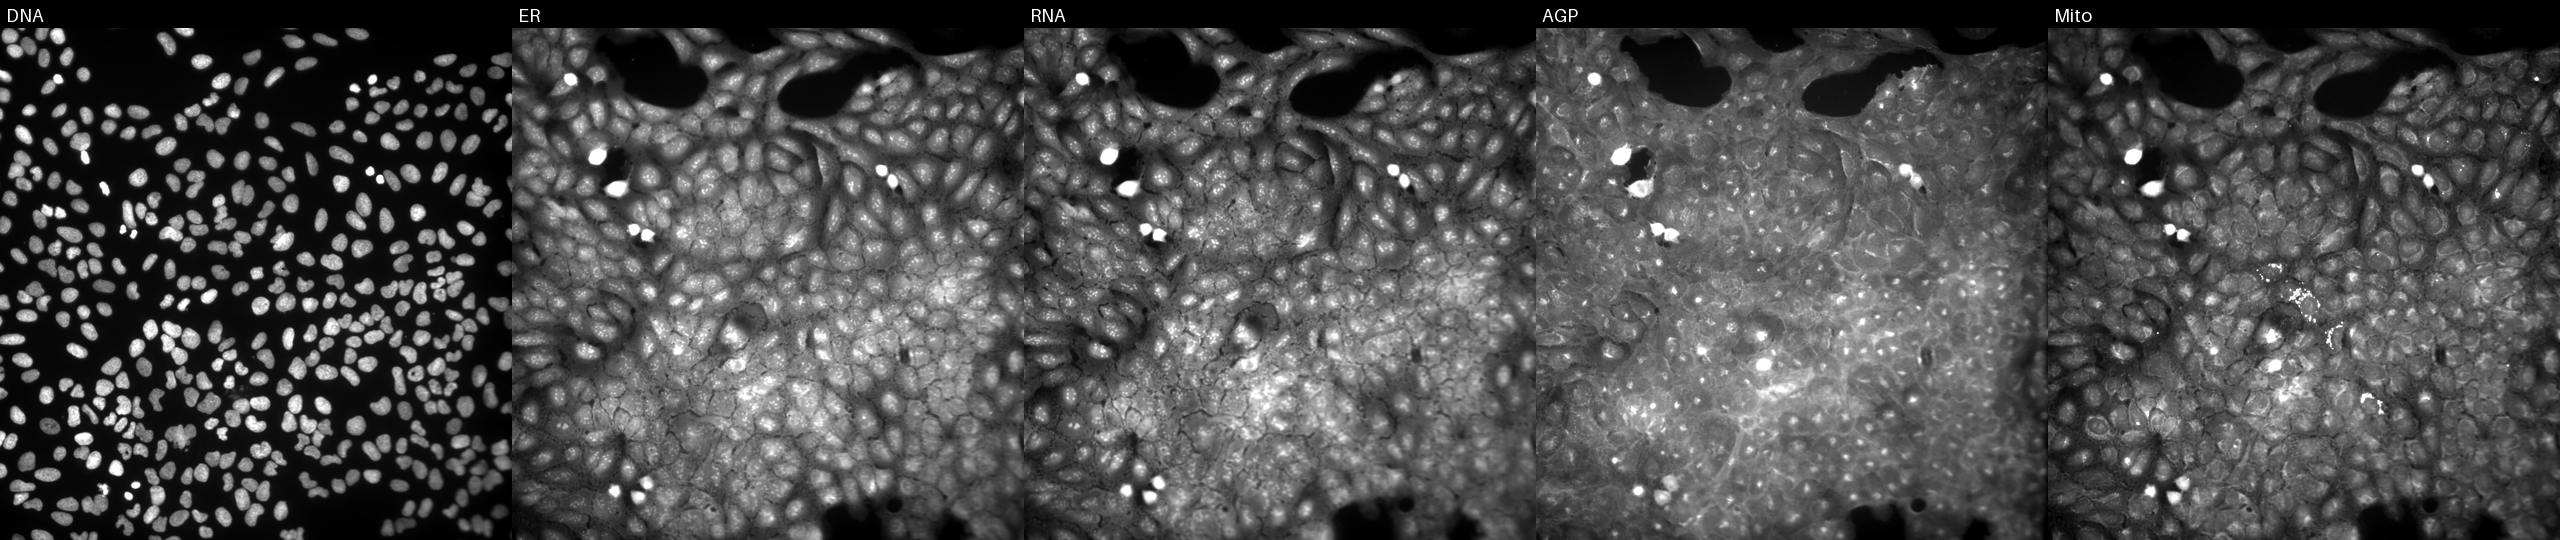
Five-channel Cell Painting image of U2OS cells perturbed with a small-molecule compound (InChIKey OUAGODYEPUUEMV-UHFFFAOYSA-N). From left to right: Hoechst 33342, concanavalin A, SYTO 14, phalloidin and WGA, MitoTracker. Source 9, plate GR00003381, well Y42.